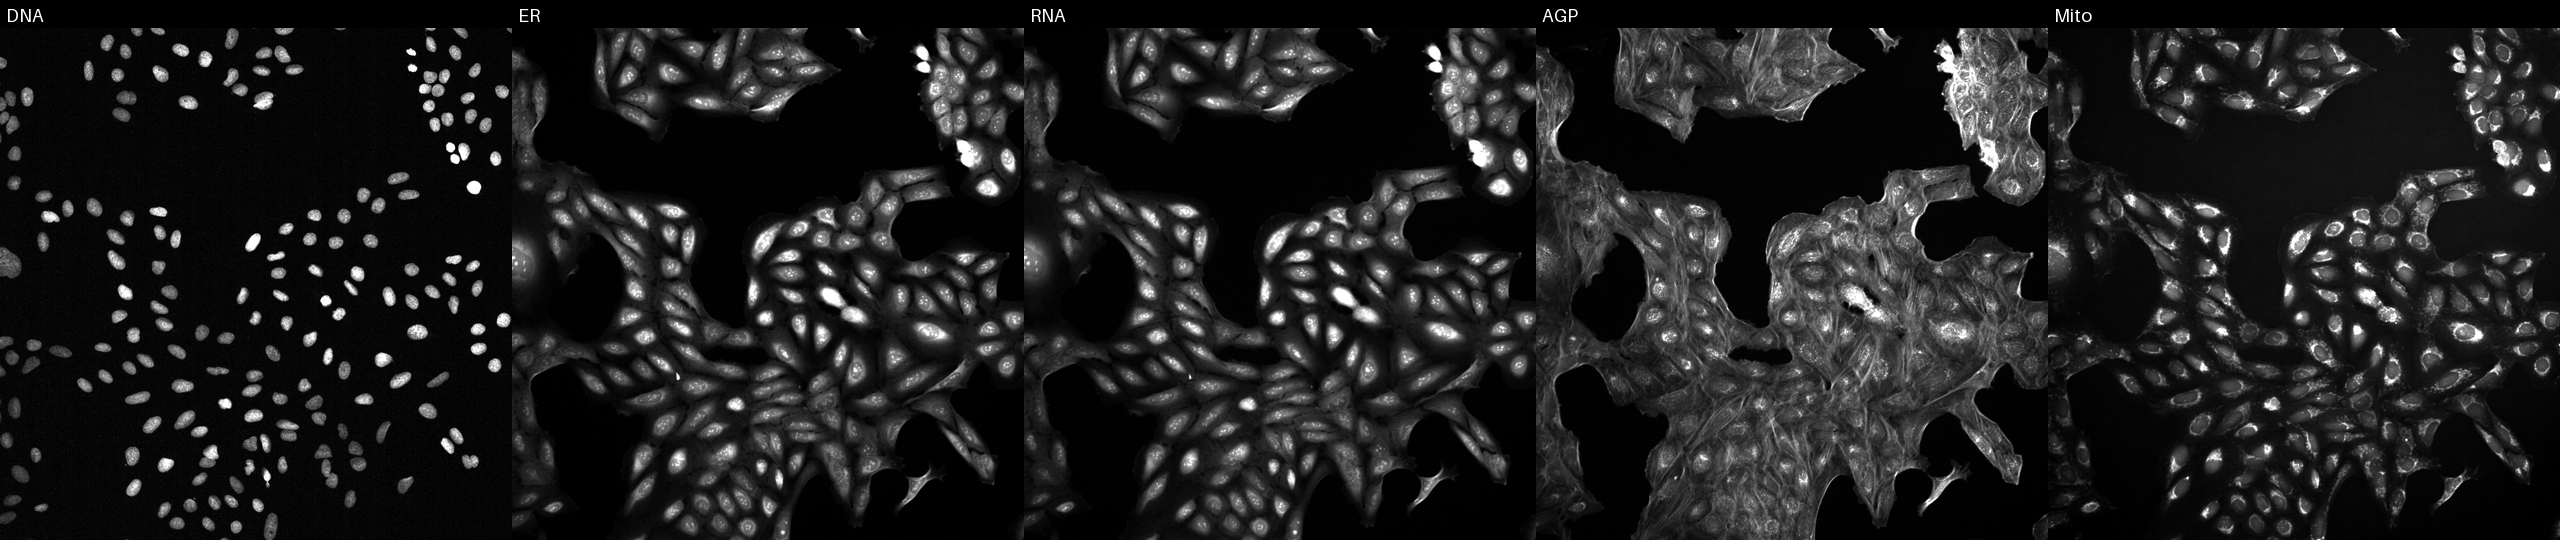
High-content fluorescence microscopy (Cell Painting). Cell line: U2OS. Perturbation: exposed to a small-molecule compound (InChIKey MAGGHHQPXQKVIE-UHFFFAOYSA-N). Channels (left→right): DNA, ER, RNA, AGP, and Mito. Source 2, plate 1053601763, well C17.